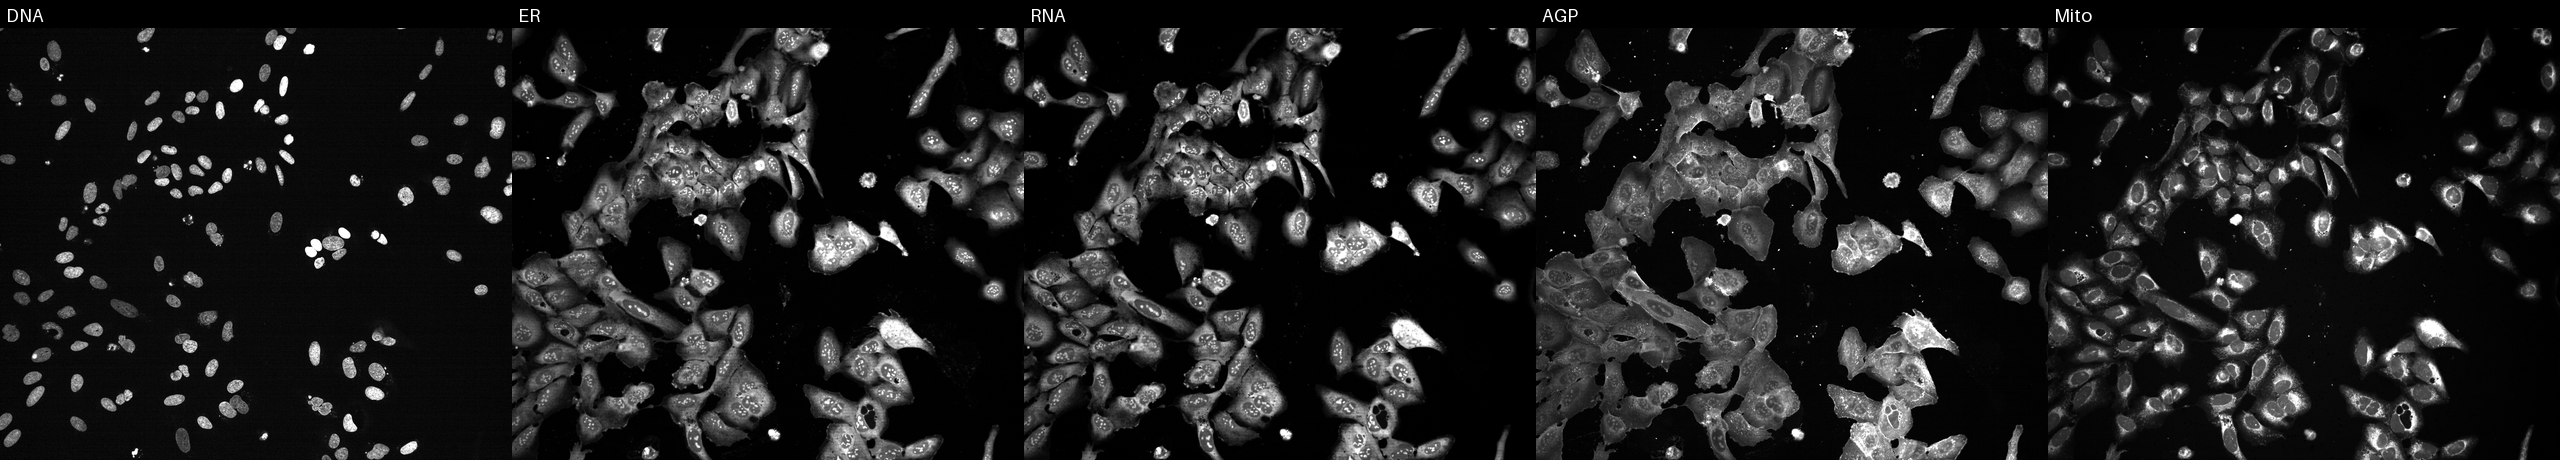
U2OS cells, Cell Painting assay, CRISPR-edited to disrupt PSMB3 (JUMP id JCP2022_805620). The five panels, left to right, show DNA (nuclei); ER (endoplasmic reticulum); RNA (nucleoli and cytoplasmic RNA); AGP (actin cytoskeleton, Golgi, and plasma membrane); Mito (mitochondria). Each panel is percentile-stretched 16-bit fluorescence. Source 13, plate CP-CC9-R6-19, well E05.